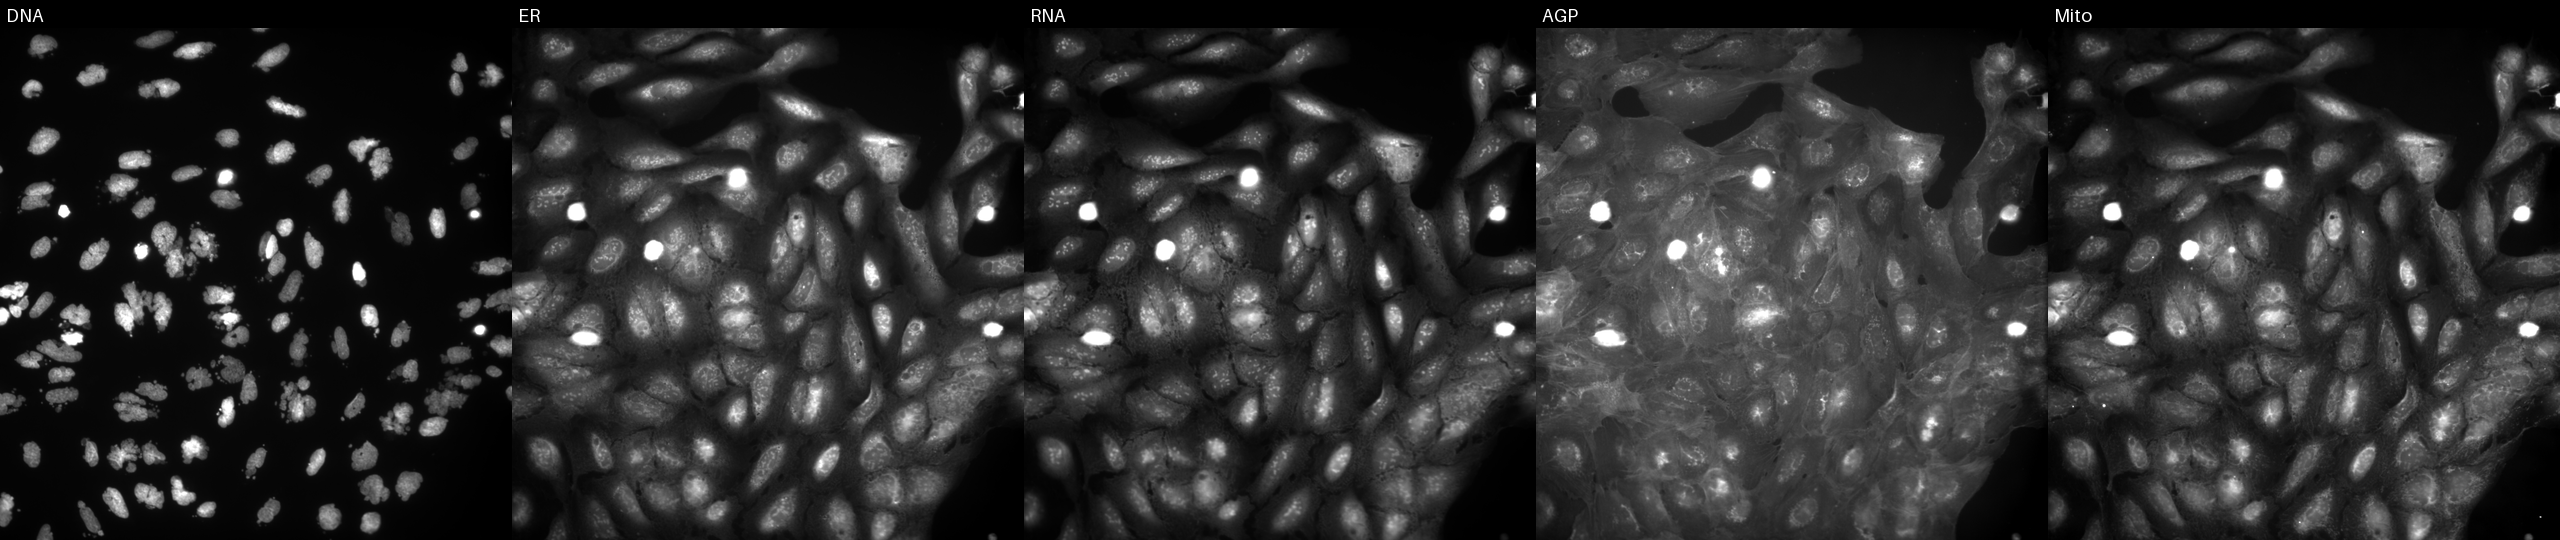
JUMP Cell Painting — COMPOUND plate. U2OS cells exposed to the positive-control compound AMG900 (JUMP id JCP2022_037716). The five panels, left to right, show DNA, ER, RNA, AGP, and Mito. Source 9, plate GR00003381, well Z25.